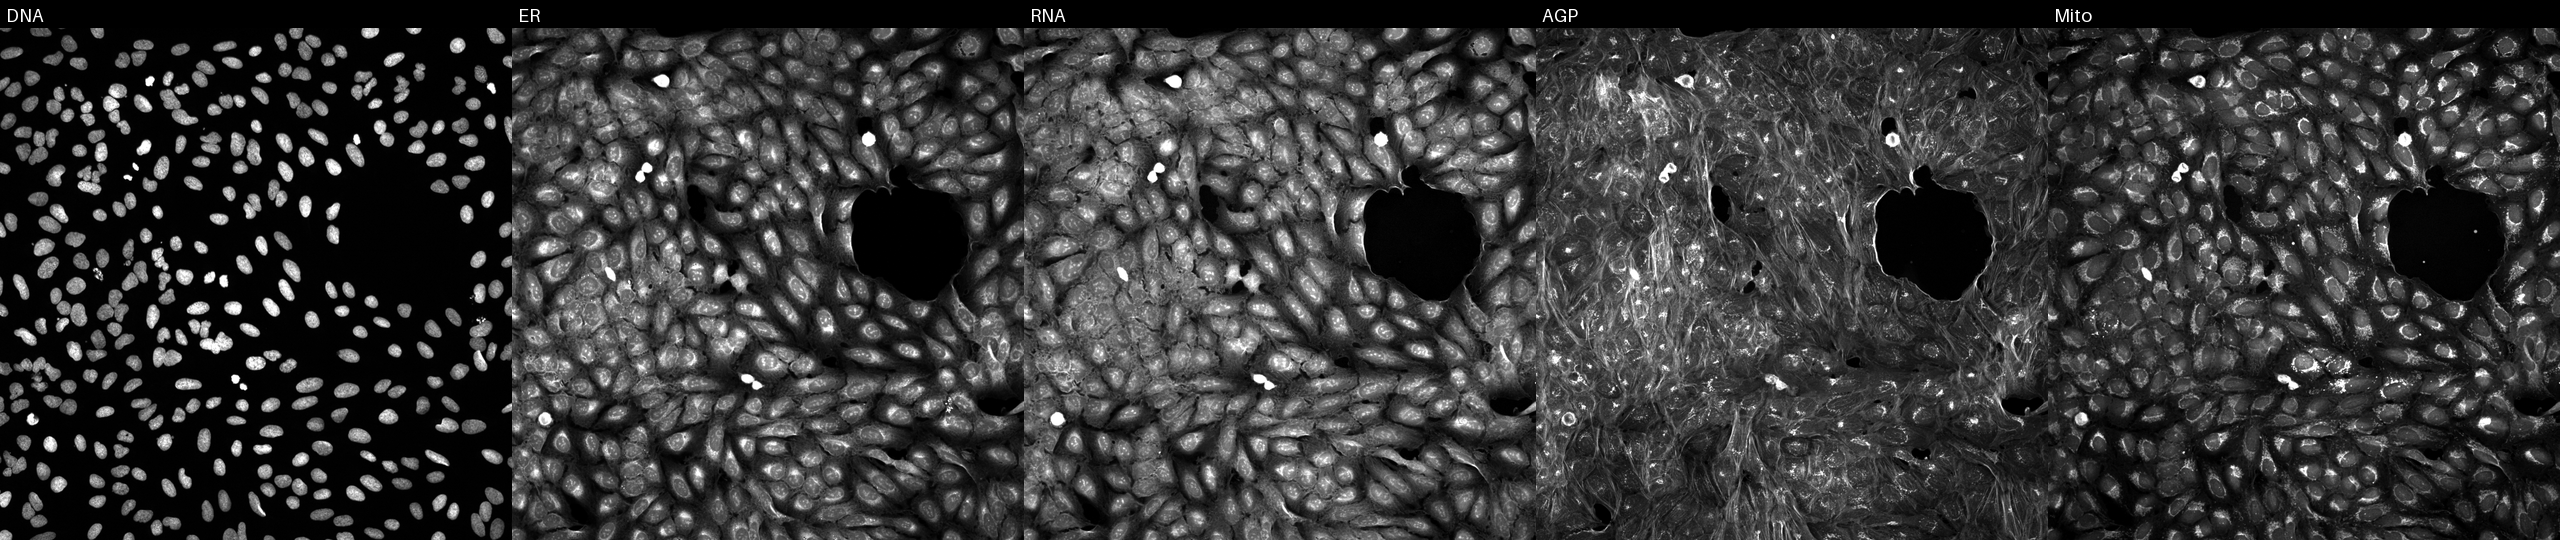
The five panels, left to right, show DNA (nuclei); ER (endoplasmic reticulum); RNA (nucleoli and cytoplasmic RNA); AGP (actin cytoskeleton, Golgi, and plasma membrane); Mito (mitochondria). U2OS osteosarcoma cells treated with a small-molecule compound (InChIKey LGEQQWMQCRIYKG-UHFFFAOYSA-N). Cell Painting assay, JUMP-CP dataset. Source 5, plate ACPJUM032, well I12.